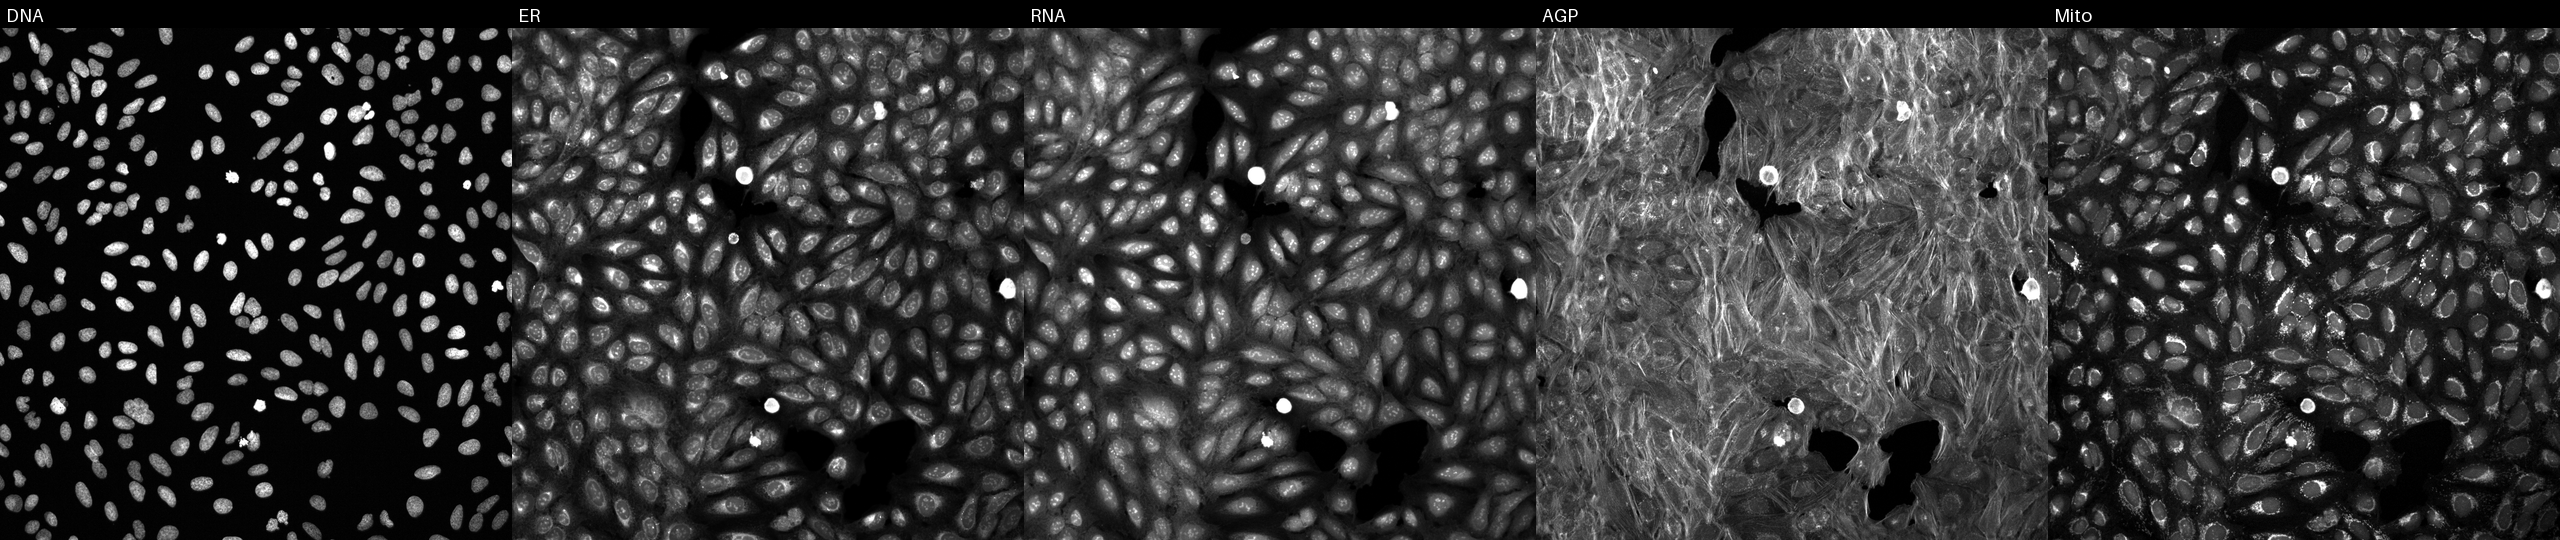
High-content fluorescence microscopy (Cell Painting). Cell line: U2OS. Perturbation: perturbed with a small-molecule compound (InChIKey OVPRJYCSFNAATO-UHFFFAOYSA-N) (JUMP id JCP2022_066416). Panels show, left to right, DNA (nuclei); ER (endoplasmic reticulum); RNA (nucleoli and cytoplasmic RNA); AGP (actin cytoskeleton, Golgi, and plasma membrane); Mito (mitochondria).